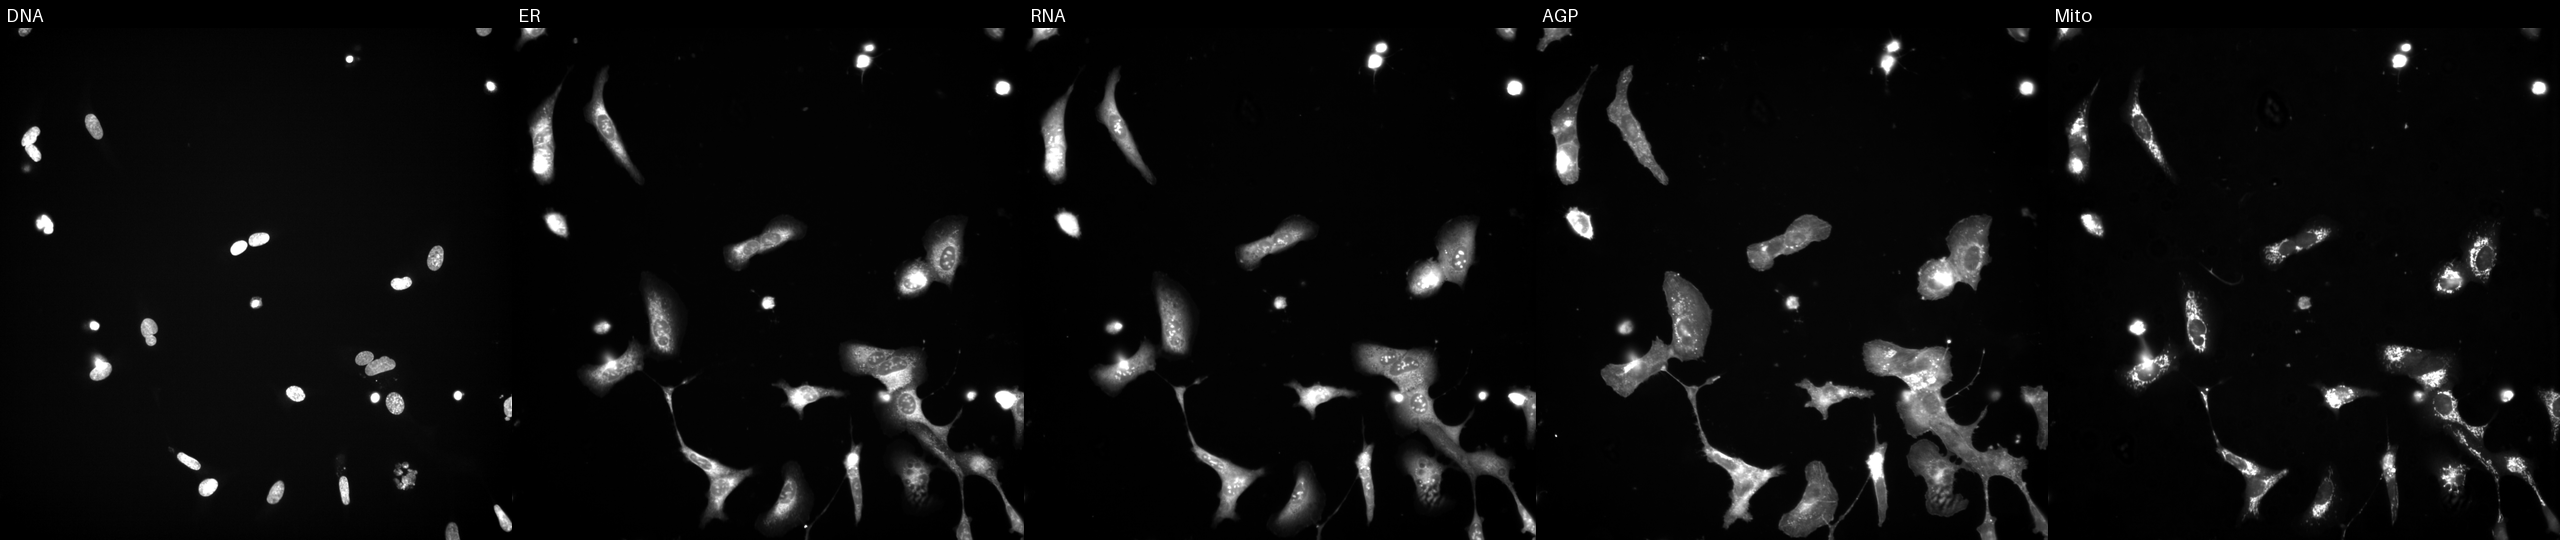
High-content fluorescence microscopy (Cell Painting). Cell line: U2OS. Perturbation: treated with a small-molecule compound (InChIKey XQVVPGYIWAGRNI-UHFFFAOYSA-N) (JUMP id JCP2022_105442). Panels show, left to right, DNA (nuclei); ER (endoplasmic reticulum); RNA (nucleoli and cytoplasmic RNA); AGP (actin cytoskeleton, Golgi, and plasma membrane); Mito (mitochondria).